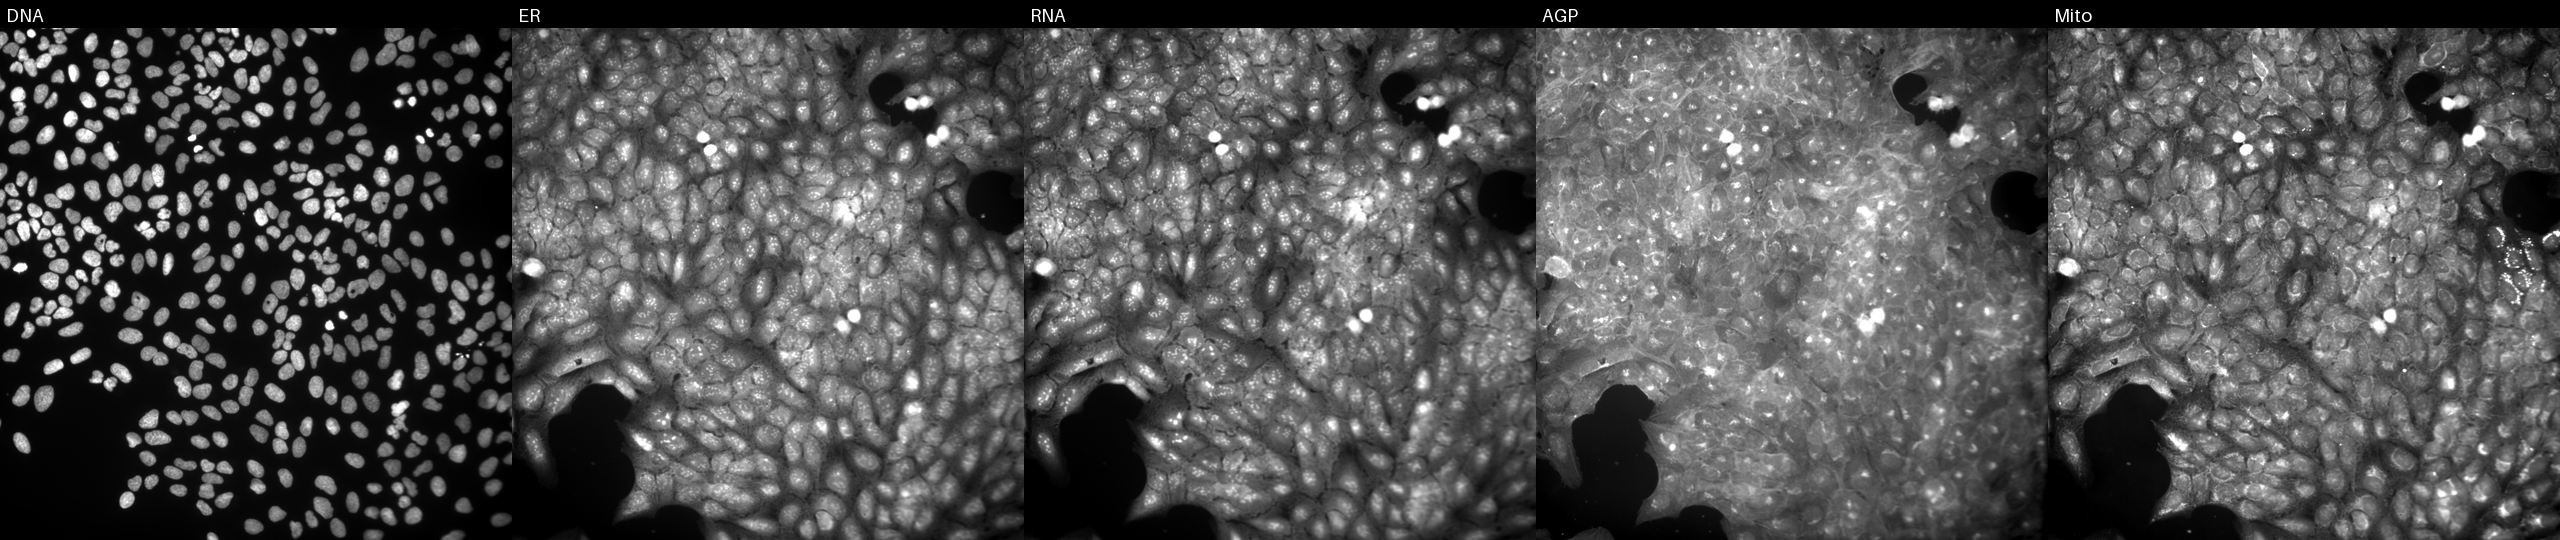
High-content fluorescence microscopy (Cell Painting). Cell line: U2OS. Perturbation: exposed to a small-molecule compound (InChIKey WGONSXNFGGQFQC-UHFFFAOYSA-N) (JUMP id JCP2022_098617). Panels show, left to right, DNA, ER, RNA, AGP, and Mito.